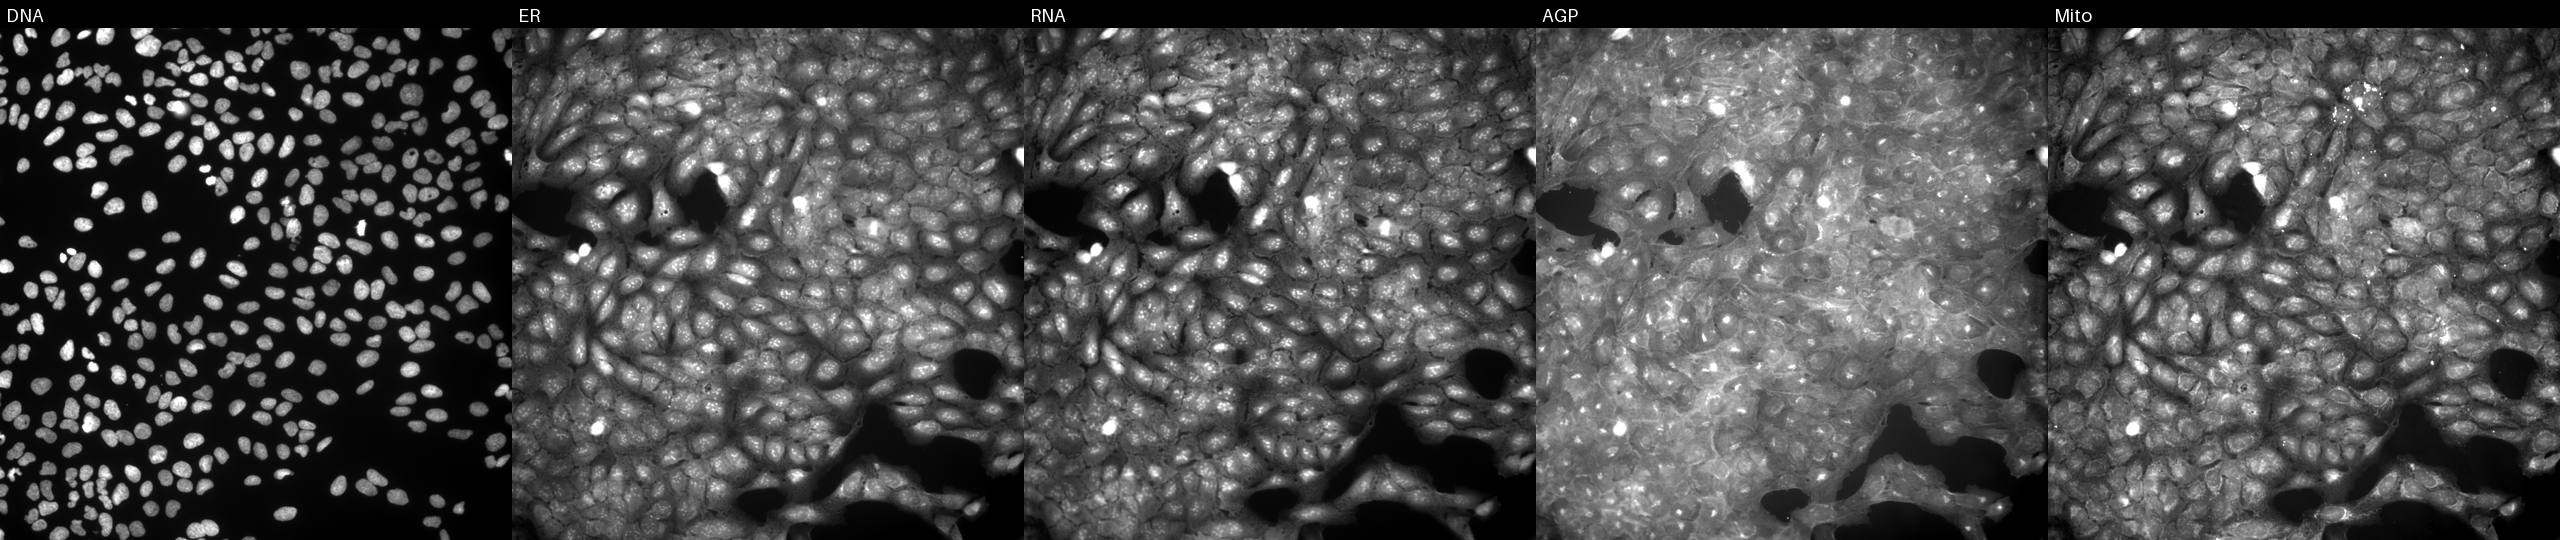
This image strip shows the five Cell Painting channels for a single field of U2OS cells exposed to DMSO alone as a negative control (JUMP id JCP2022_033924). Channels (left→right): Hoechst 33342, concanavalin A, SYTO 14, phalloidin and WGA, MitoTracker.